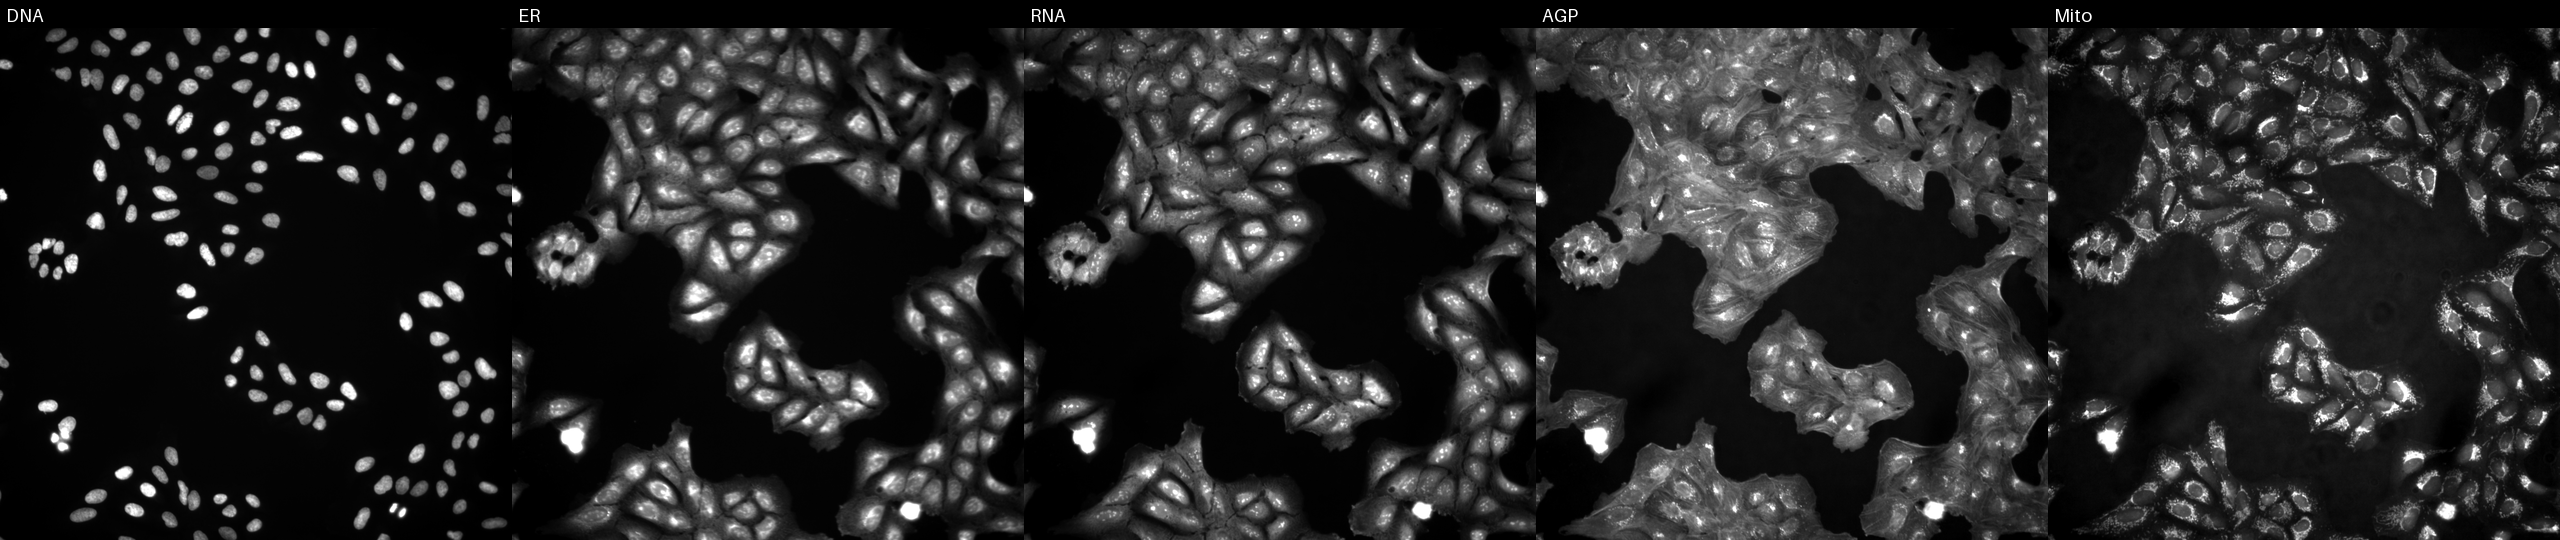
Channels (left→right): DNA, ER, RNA, AGP, and Mito. U2OS osteosarcoma cells untreated (empty-well control). Cell Painting assay, JUMP-CP dataset.